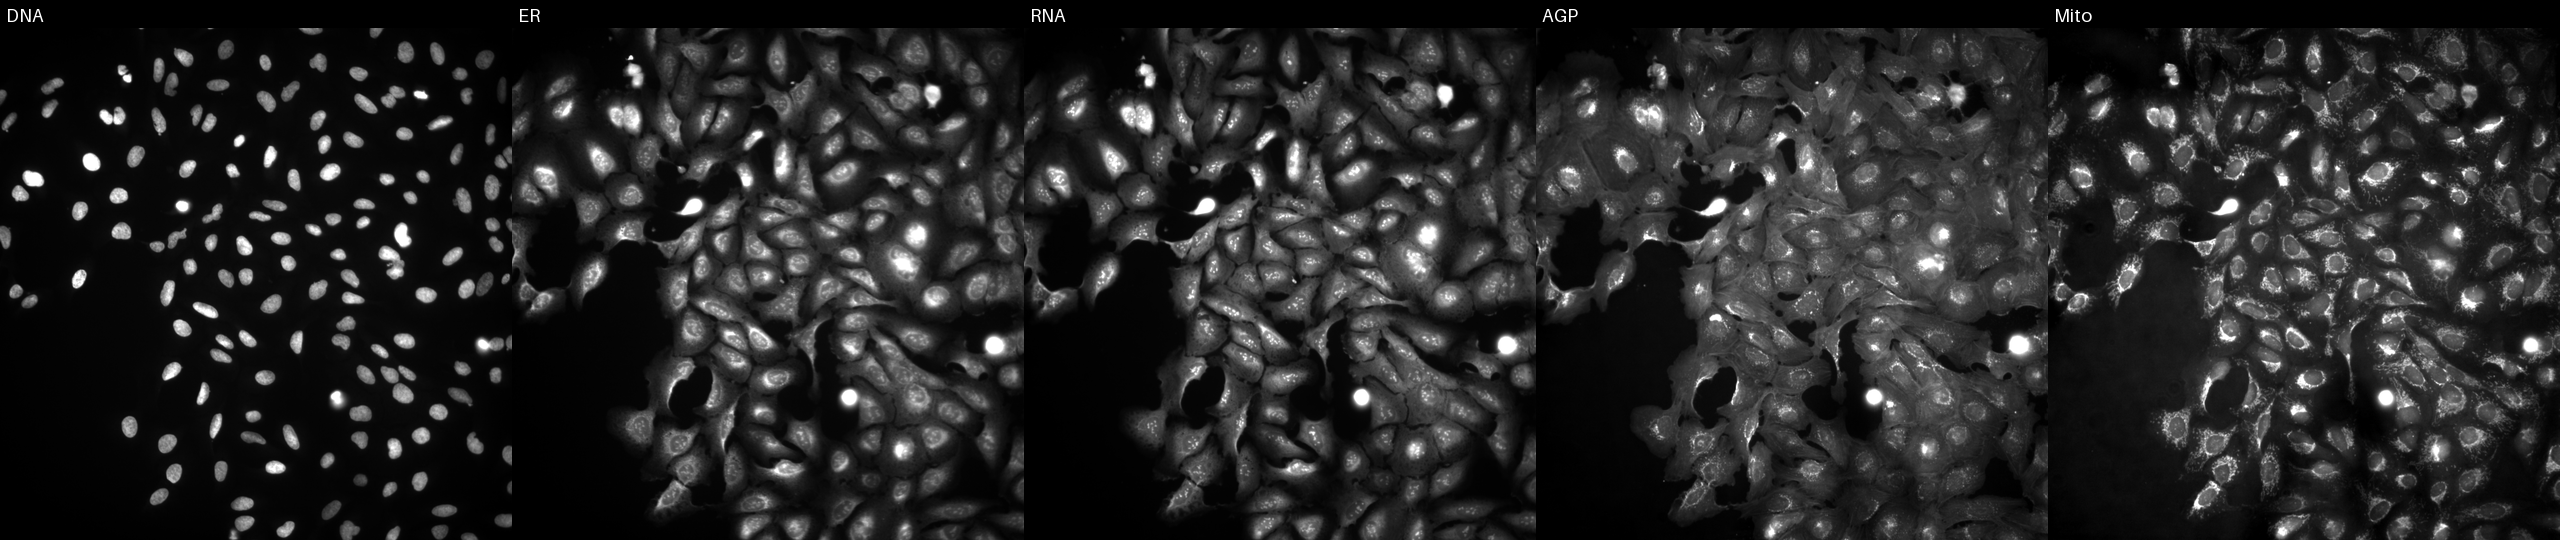
U2OS cells, Cell Painting assay, with KBTBD7 overexpressed (ORF). Panels show, left to right, DNA, ER, RNA, AGP, and Mito. Each panel is percentile-stretched 16-bit fluorescence. Source 4, plate BR00121543, well M24.